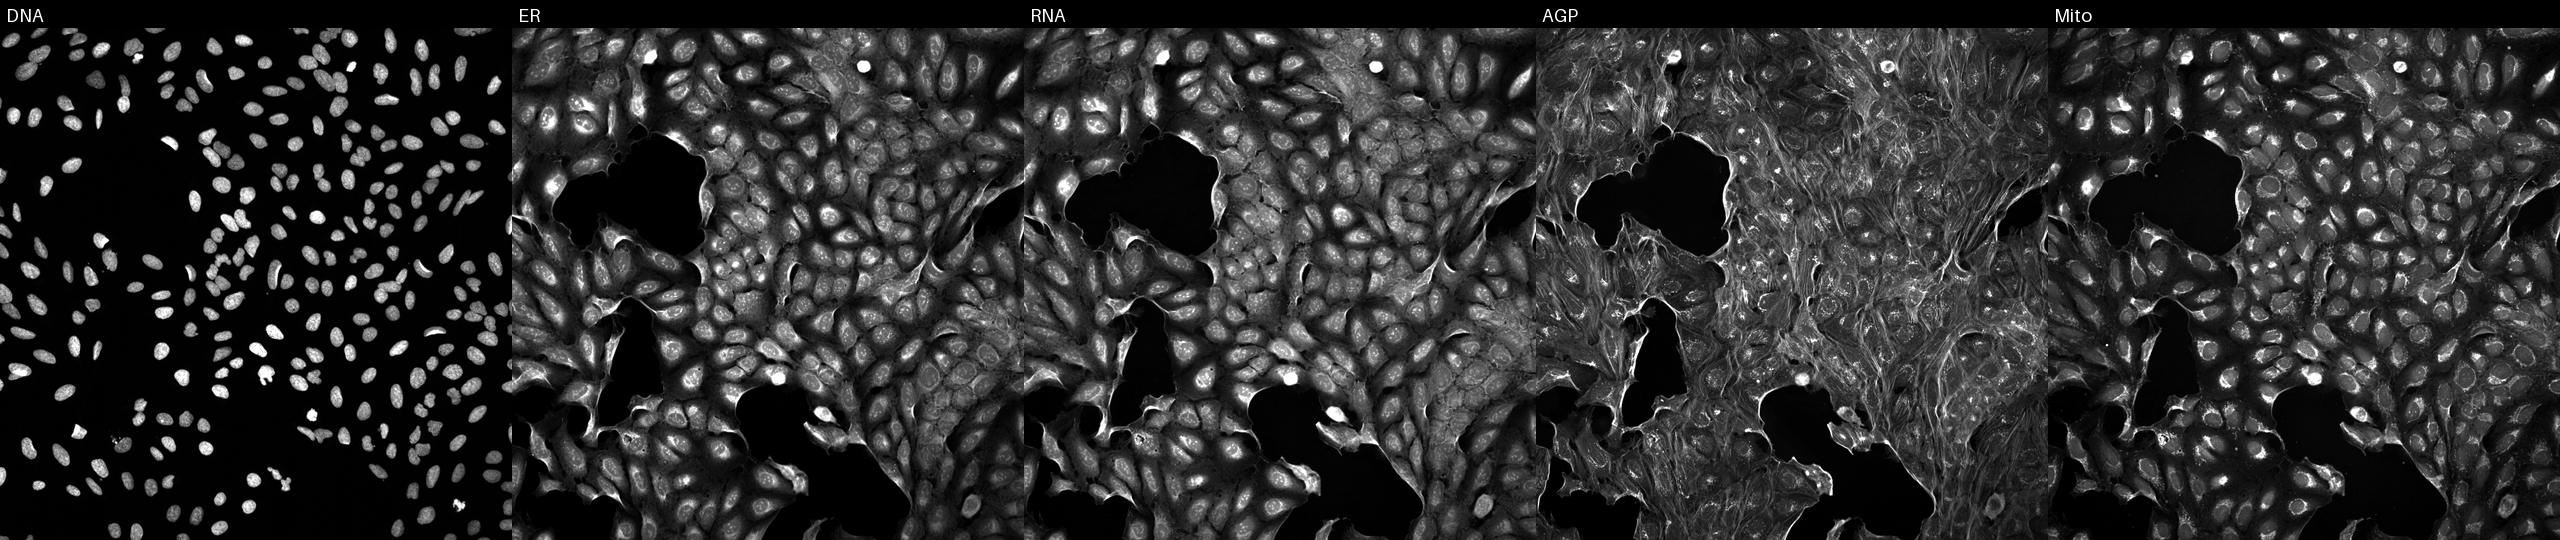
Five-channel Cell Painting image of U2OS cells treated with a small-molecule compound (InChIKey AUMHDRMJJNZTPB-UHFFFAOYSA-N) [SMILES: O=c1c(CC[S+]([O-])c2ccccc2)c(O)n(-c2ccccc2)n1-c1ccccc1] (JUMP id JCP2022_003951). From left to right: DNA, ER, RNA, AGP, and Mito.